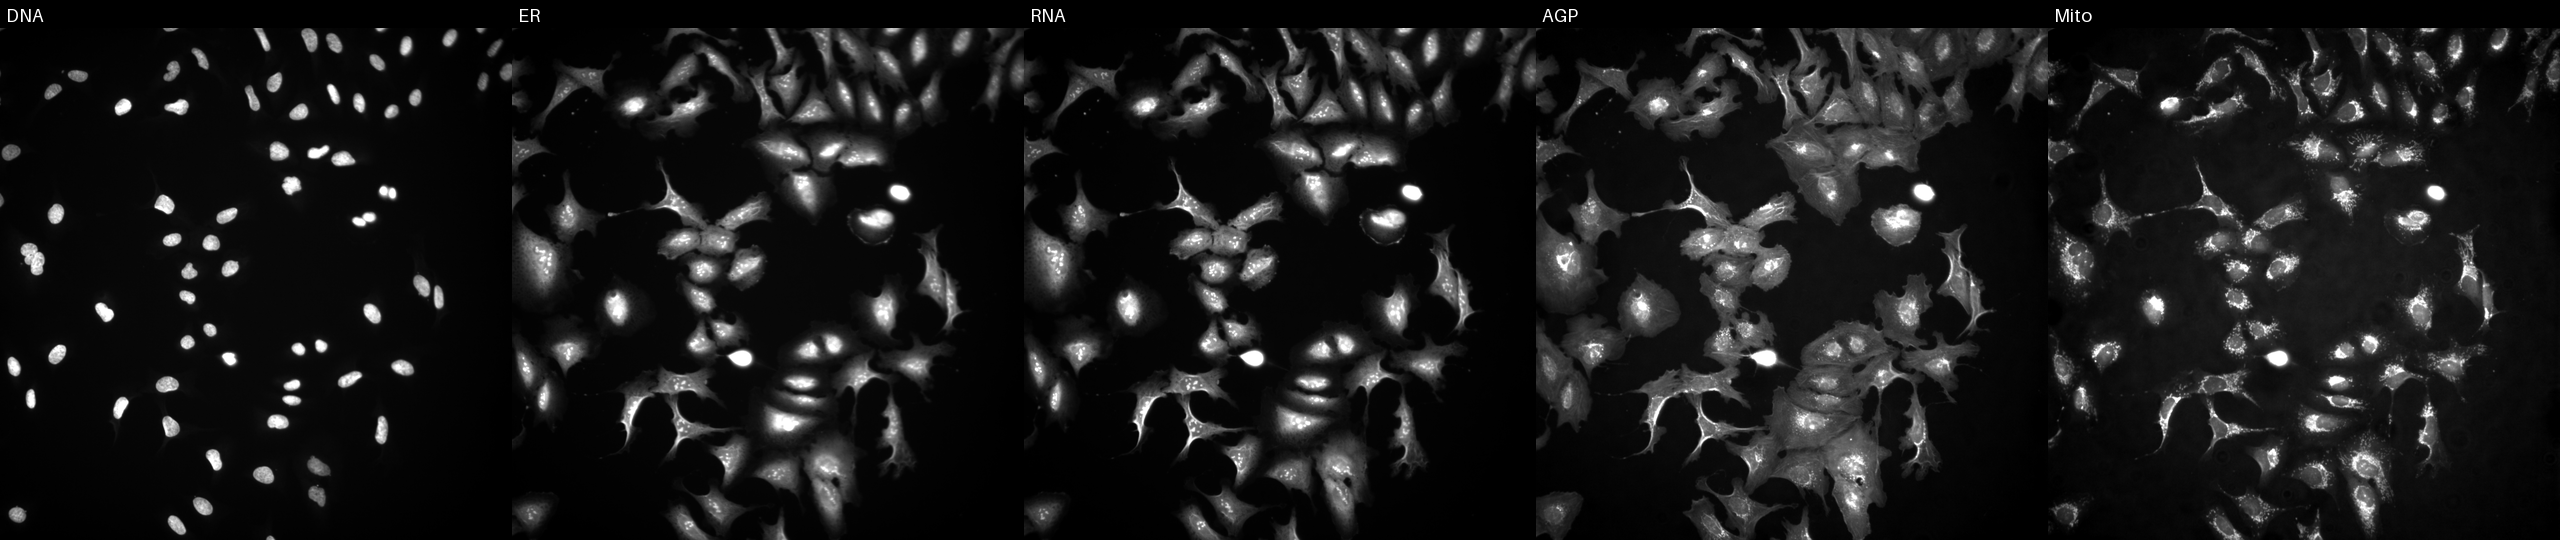
High-content fluorescence microscopy (Cell Painting). Cell line: U2OS. Perturbation: transduced with an ORF construct for ZNF596. Channels (left→right): Hoechst 33342, concanavalin A, SYTO 14, phalloidin and WGA, MitoTracker.